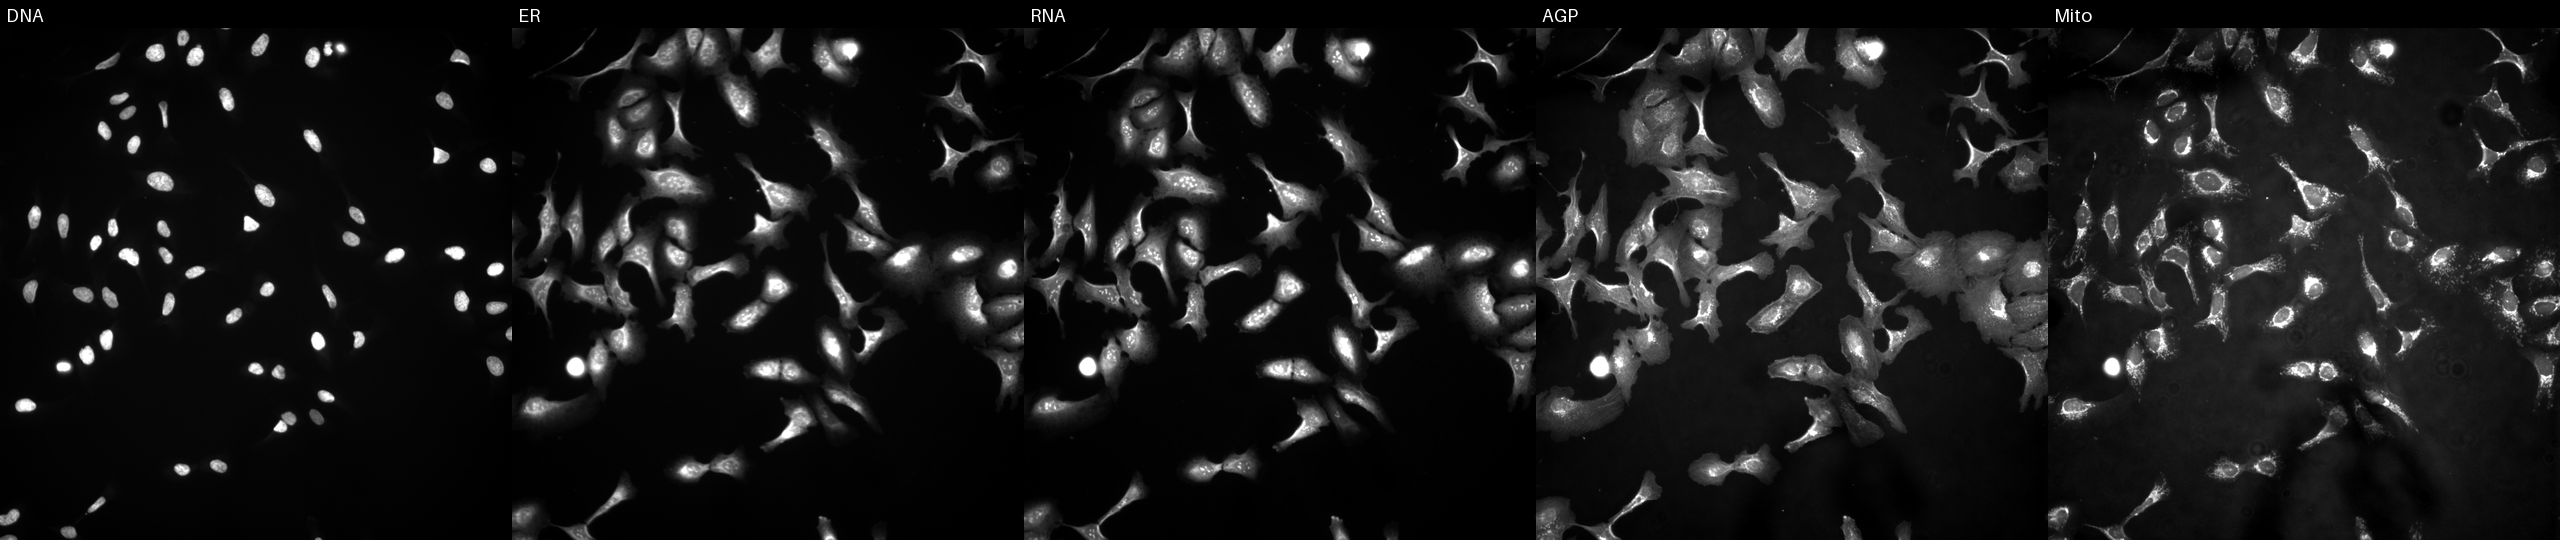
Five-channel Cell Painting image of U2OS cells overexpressing ORC4 via ORF transduction (JUMP id JCP2022_901052). Channels (left→right): DNA (nuclei); ER (endoplasmic reticulum); RNA (nucleoli and cytoplasmic RNA); AGP (actin cytoskeleton, Golgi, and plasma membrane); Mito (mitochondria). Source 4, plate BR00121543, well H02.